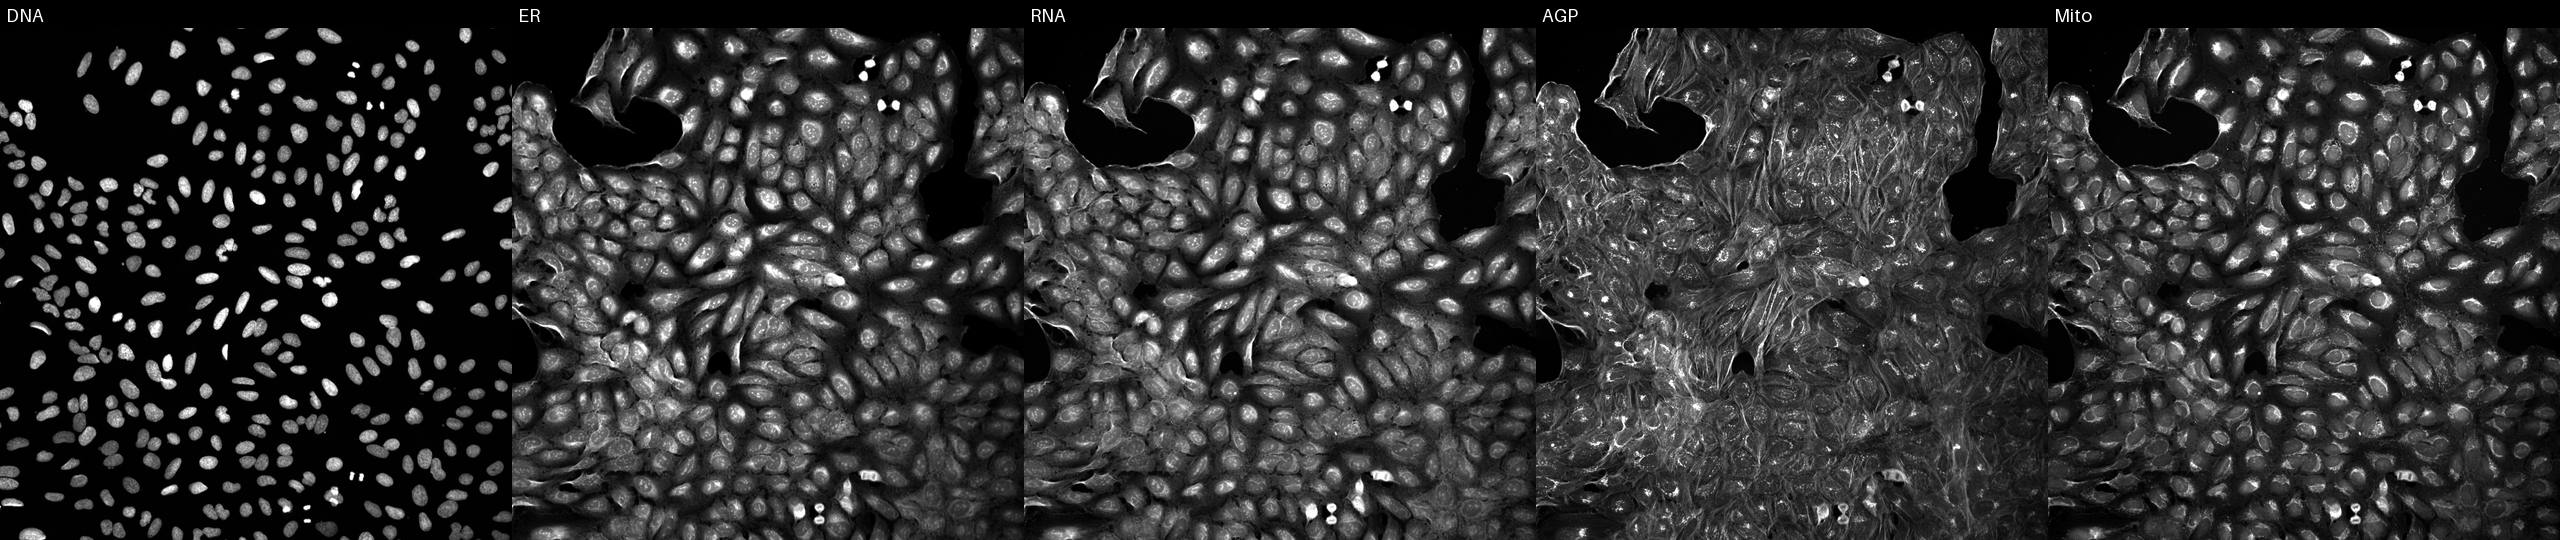
Panels show, left to right, DNA (nuclei); ER (endoplasmic reticulum); RNA (nucleoli and cytoplasmic RNA); AGP (actin cytoskeleton, Golgi, and plasma membrane); Mito (mitochondria). U2OS osteosarcoma cells treated with a small-molecule compound (InChIKey BEWFSPHFLOFVJC-UHFFFAOYSA-N) [SMILES: CCCCOc1ccc(NC(=O)CN2CCN(C(=O)OCC)CC2)cc1] (JUMP id JCP2022_005866). Cell Painting assay, JUMP-CP dataset.